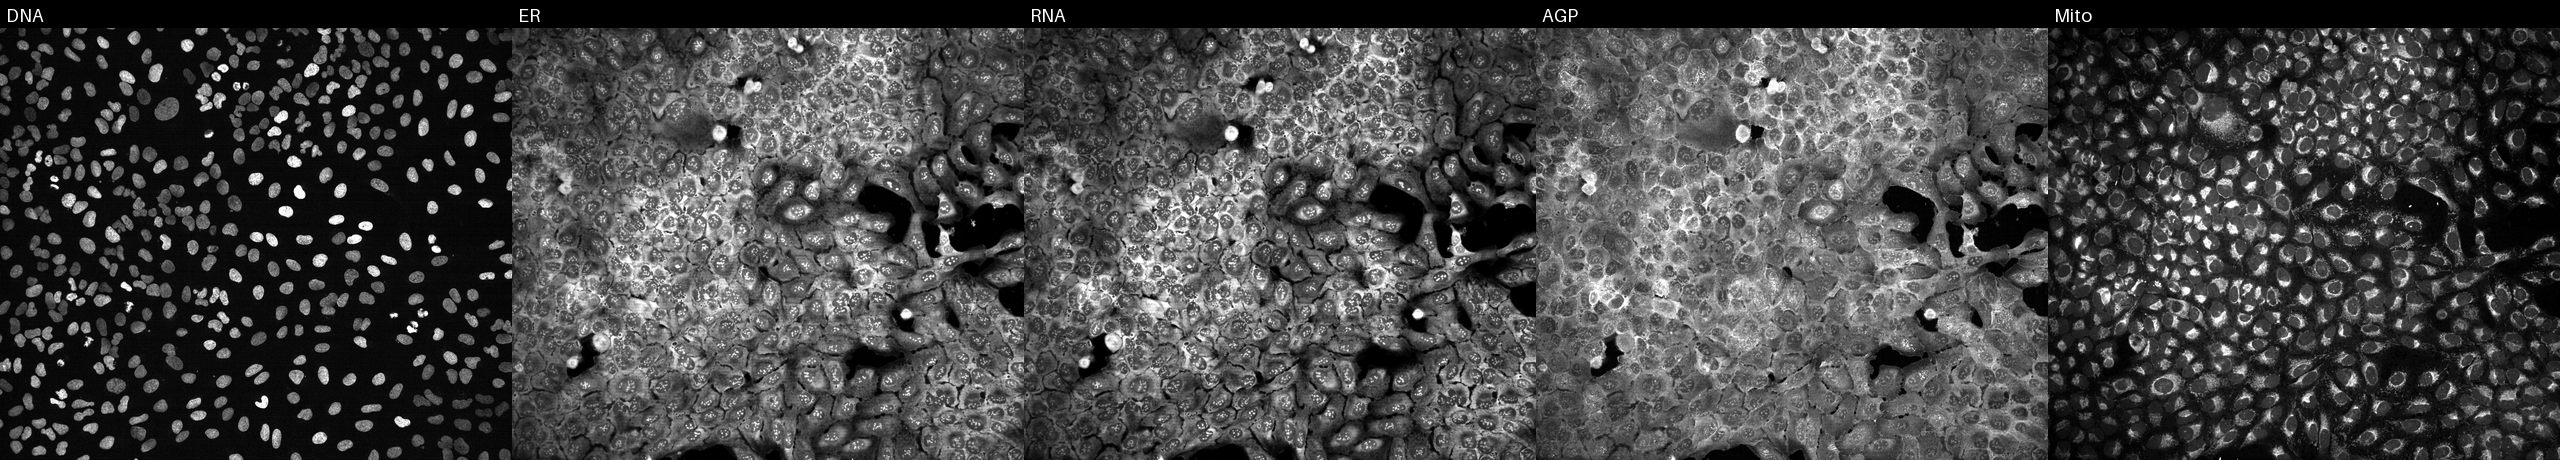
Channels (left→right): Hoechst 33342, concanavalin A, SYTO 14, phalloidin and WGA, MitoTracker. U2OS osteosarcoma cells with LDHC knocked out by CRISPR (JUMP id JCP2022_803801). Cell Painting assay, JUMP-CP dataset. Source 13, plate CP-CC9-R3-01, well G13.